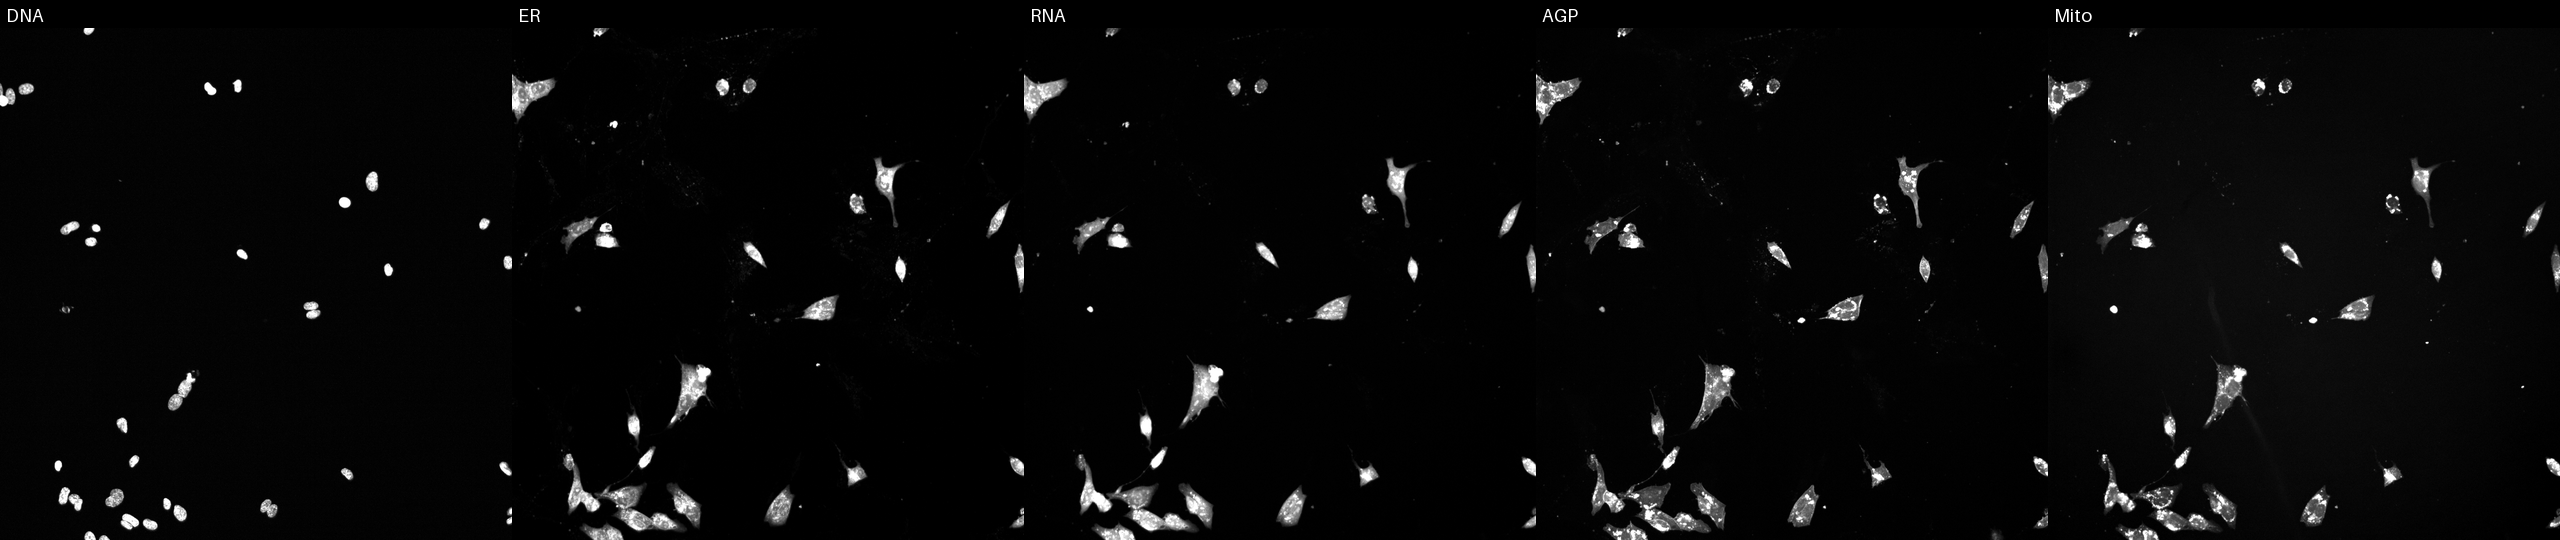
U2OS cells, Cell Painting assay, perturbed with a small-molecule compound. Panels show, left to right, DNA (nuclei); ER (endoplasmic reticulum); RNA (nucleoli and cytoplasmic RNA); AGP (actin cytoskeleton, Golgi, and plasma membrane); Mito (mitochondria). Each panel is percentile-stretched 16-bit fluorescence.